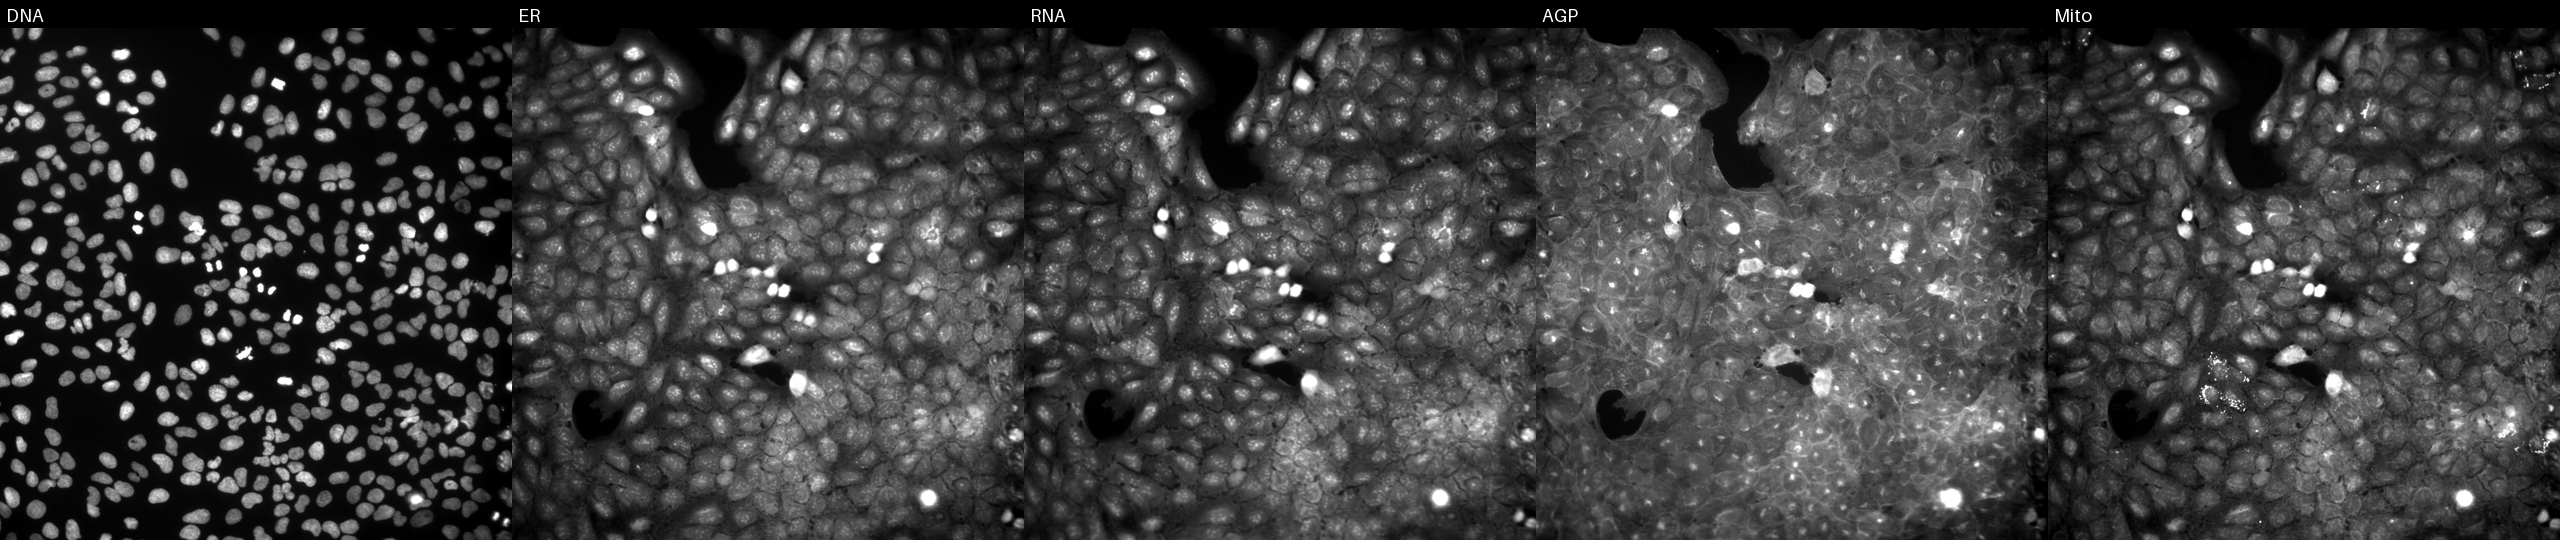
Panels show, left to right, DNA (nuclei); ER (endoplasmic reticulum); RNA (nucleoli and cytoplasmic RNA); AGP (actin cytoskeleton, Golgi, and plasma membrane); Mito (mitochondria). U2OS osteosarcoma cells exposed to DMSO alone as a negative control (JUMP id JCP2022_033924). Cell Painting assay, JUMP-CP dataset. Source 9, plate GR00003381, well AE23.